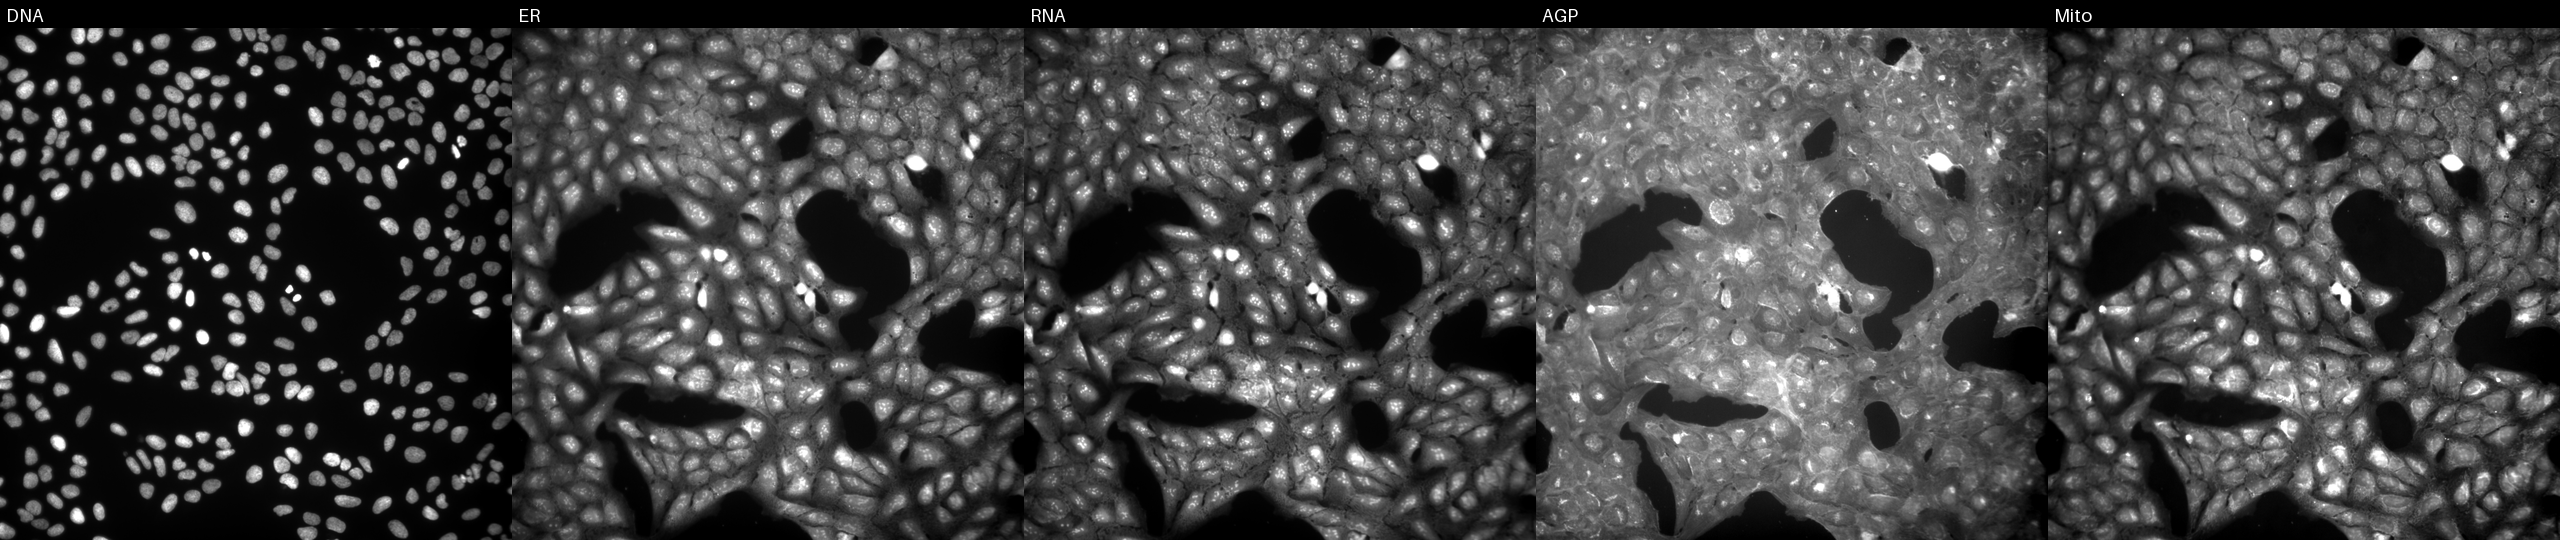
JUMP Cell Painting — COMPOUND plate. U2OS cells perturbed with a small-molecule compound (InChIKey NIUWDHSGBWOJQS-UHFFFAOYSA-N). Channels (left→right): DNA, ER, RNA, AGP, and Mito. Source 9, plate GR00003381, well L42.